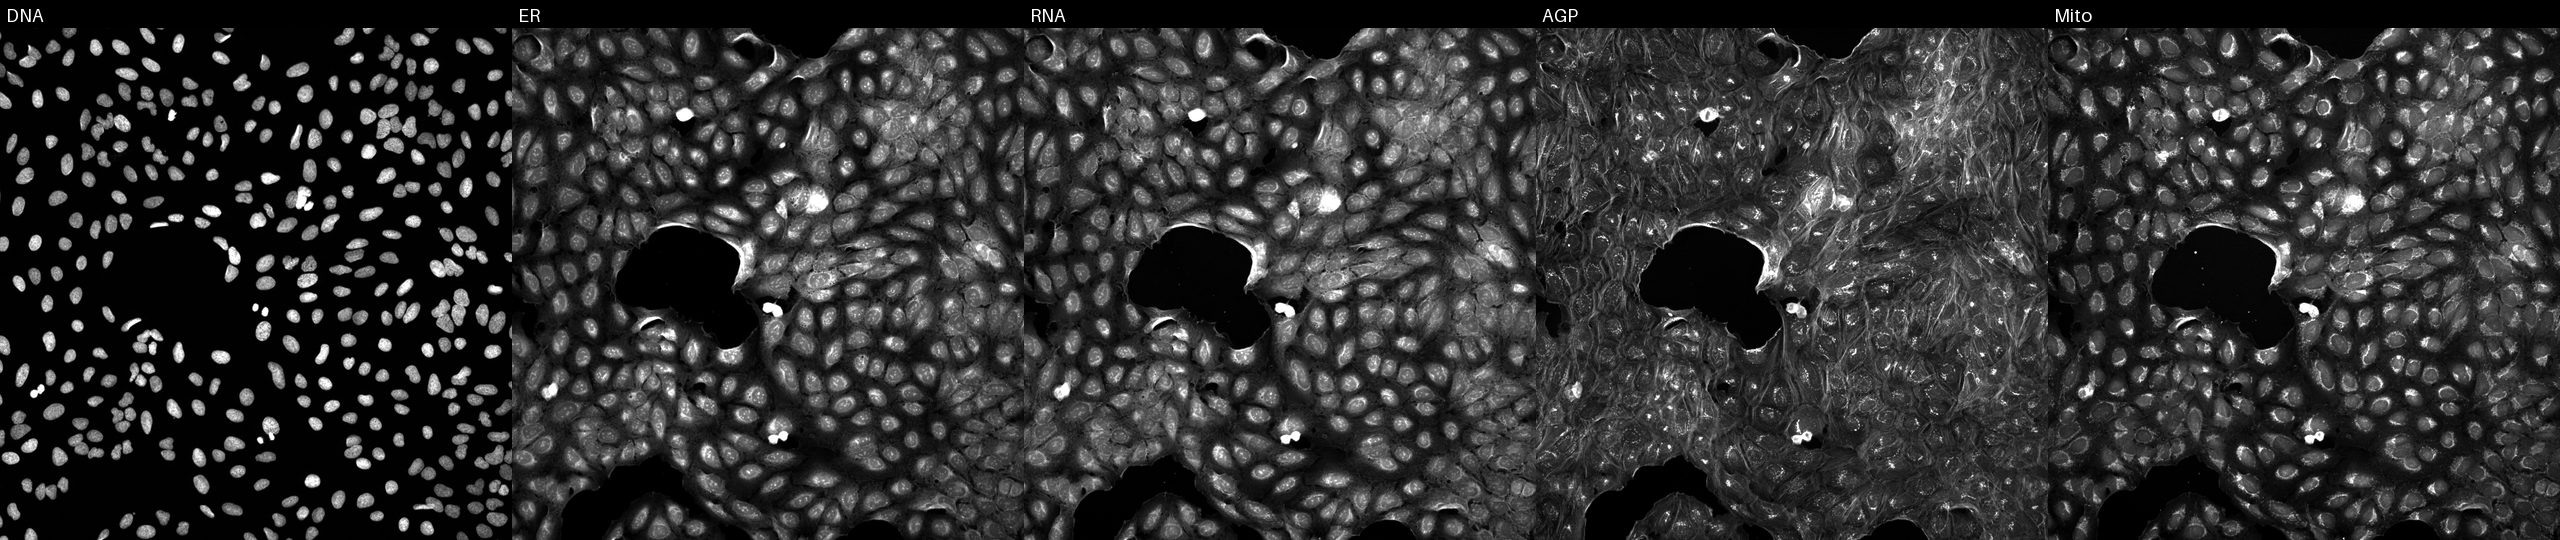
U2OS cells, Cell Painting assay, exposed to a small-molecule compound [SMILES: COc1cc(S(=O)(=O)N(Cc2ccc(C)cc2)C2CCCCC2)ccc1-n1cnnn1] (JUMP id JCP2022_027873). From left to right: DNA, ER, RNA, AGP, and Mito. Each panel is percentile-stretched 16-bit fluorescence. Source 5, plate APTJUM105, well E20.